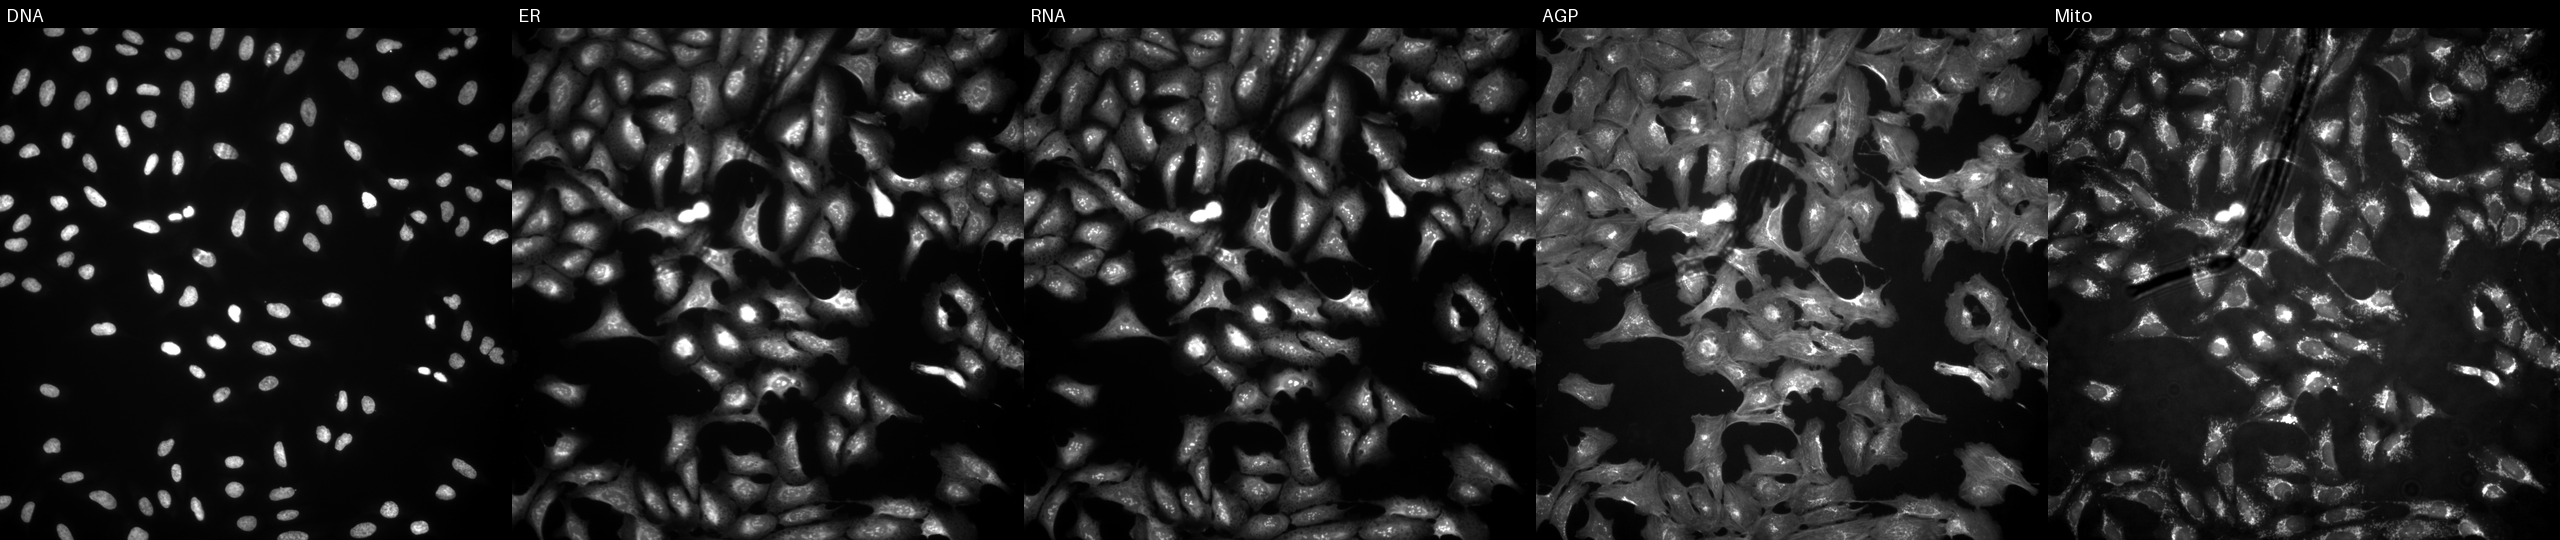
High-content fluorescence microscopy (Cell Painting). Cell line: U2OS. Perturbation: transduced with an ORF construct for TMEM126B. From left to right: DNA (nuclei); ER (endoplasmic reticulum); RNA (nucleoli and cytoplasmic RNA); AGP (actin cytoskeleton, Golgi, and plasma membrane); Mito (mitochondria). Source 4, plate BR00123509, well D02.